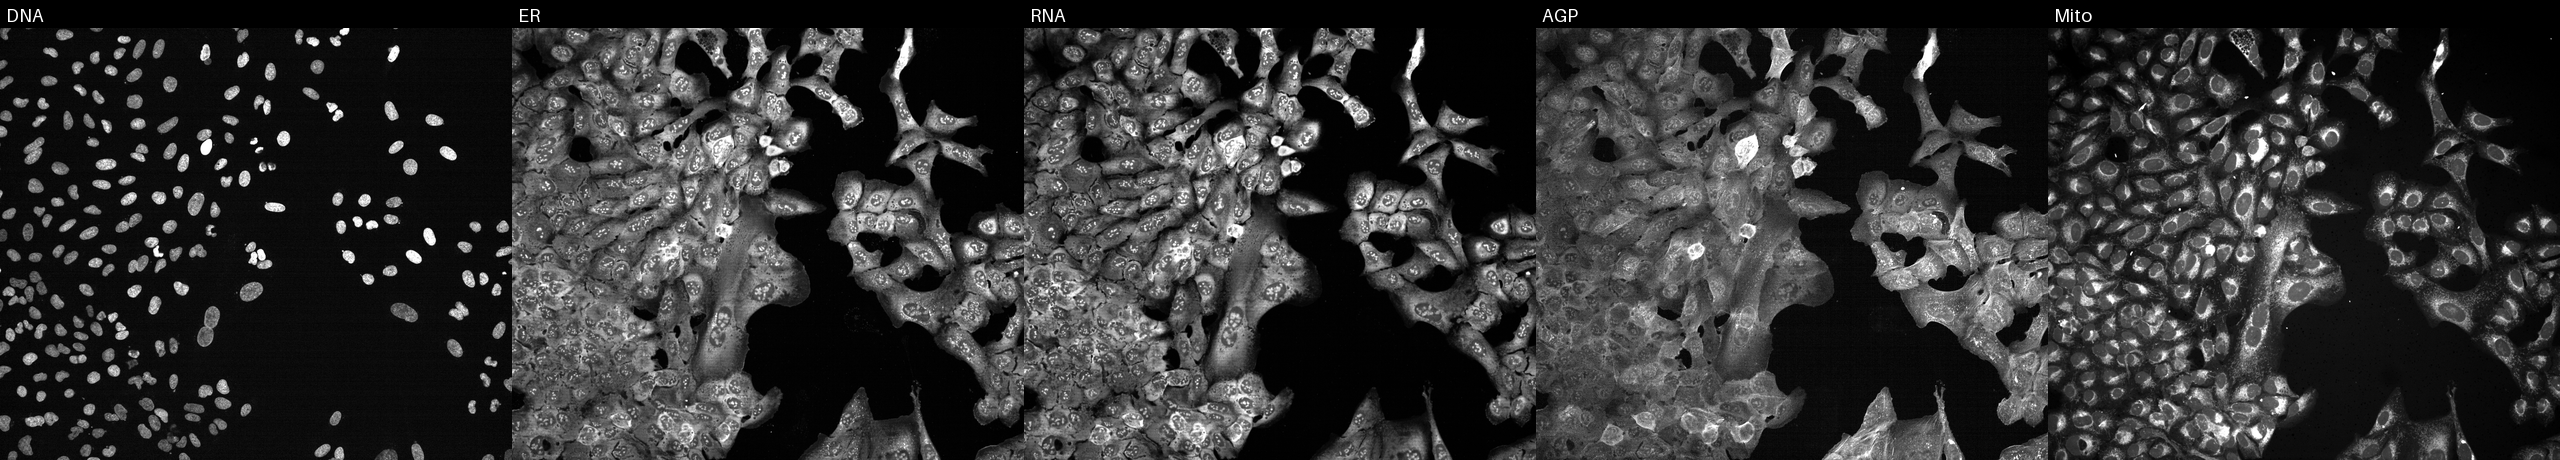
Five-channel Cell Painting image of U2OS cells with NLRP2 knocked out by CRISPR (JUMP id JCP2022_804606). Panels show, left to right, Hoechst 33342, concanavalin A, SYTO 14, phalloidin and WGA, MitoTracker.